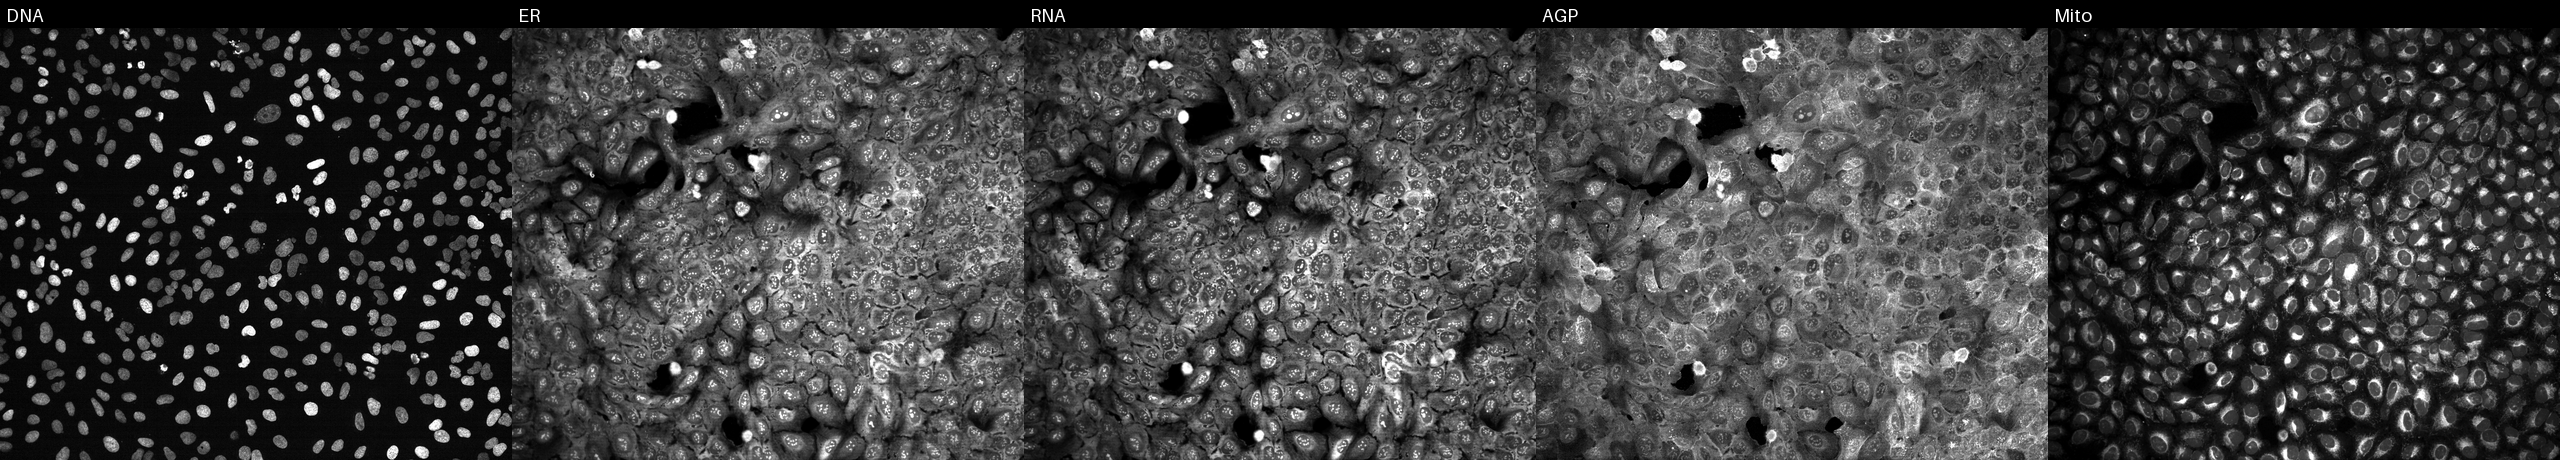
JUMP Cell Painting — CRISPR plate. U2OS cells with TSTA3 knocked out by CRISPR (JUMP id JCP2022_807376). From left to right: Hoechst 33342, concanavalin A, SYTO 14, phalloidin and WGA, MitoTracker.